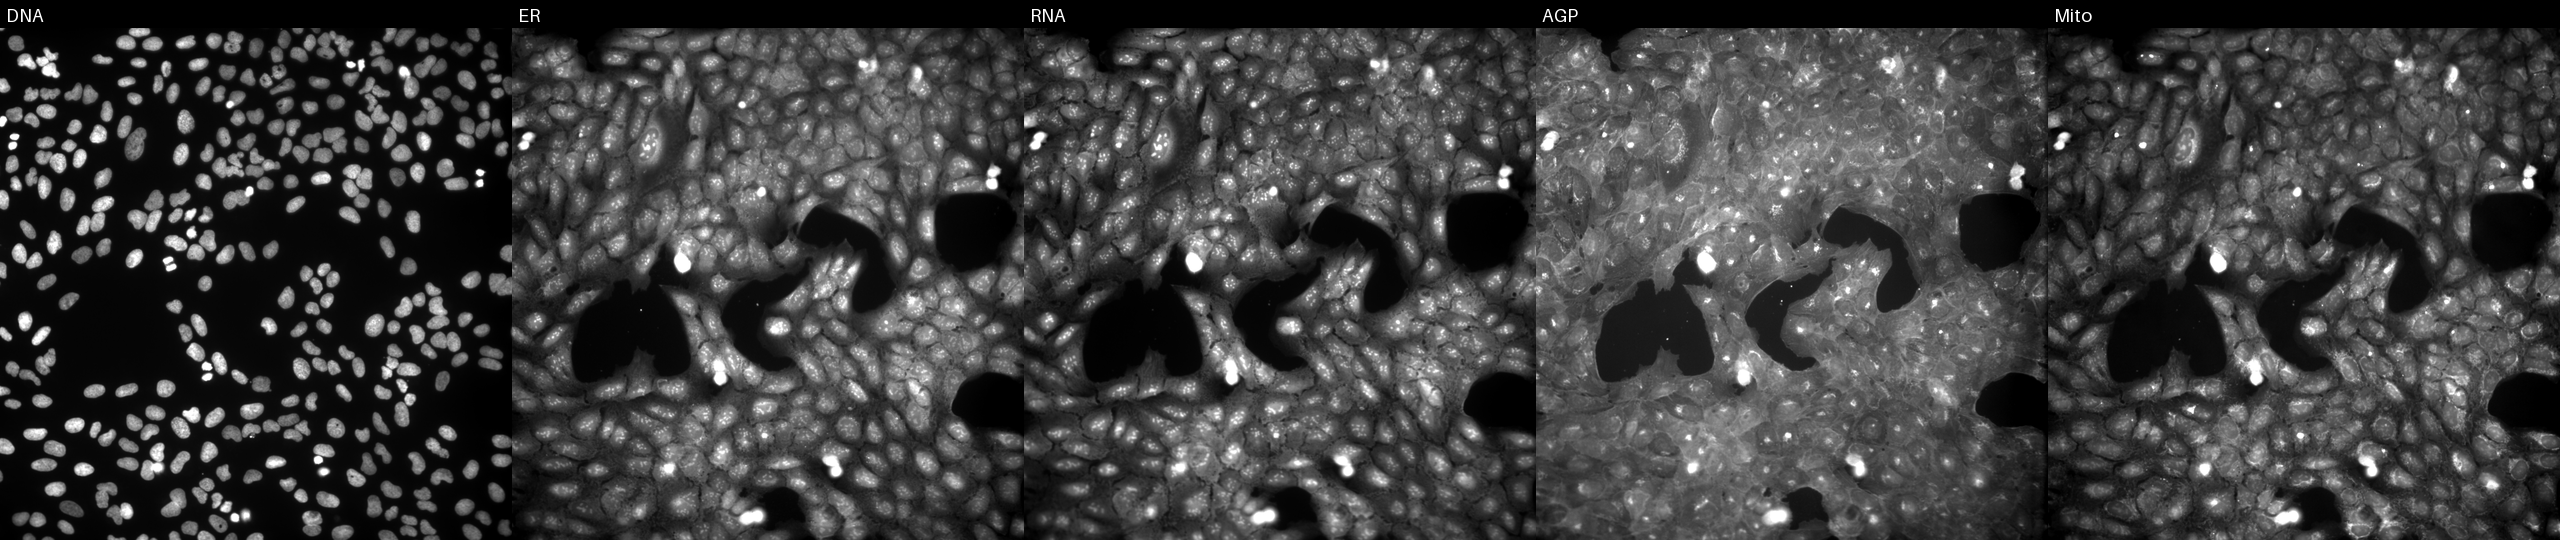
This image strip shows the five Cell Painting channels for a single field of U2OS cells exposed to the positive-control compound aloxistatin. Panels show, left to right, Hoechst 33342, concanavalin A, SYTO 14, phalloidin and WGA, MitoTracker. Source 9, plate GR00003382, well Y25.